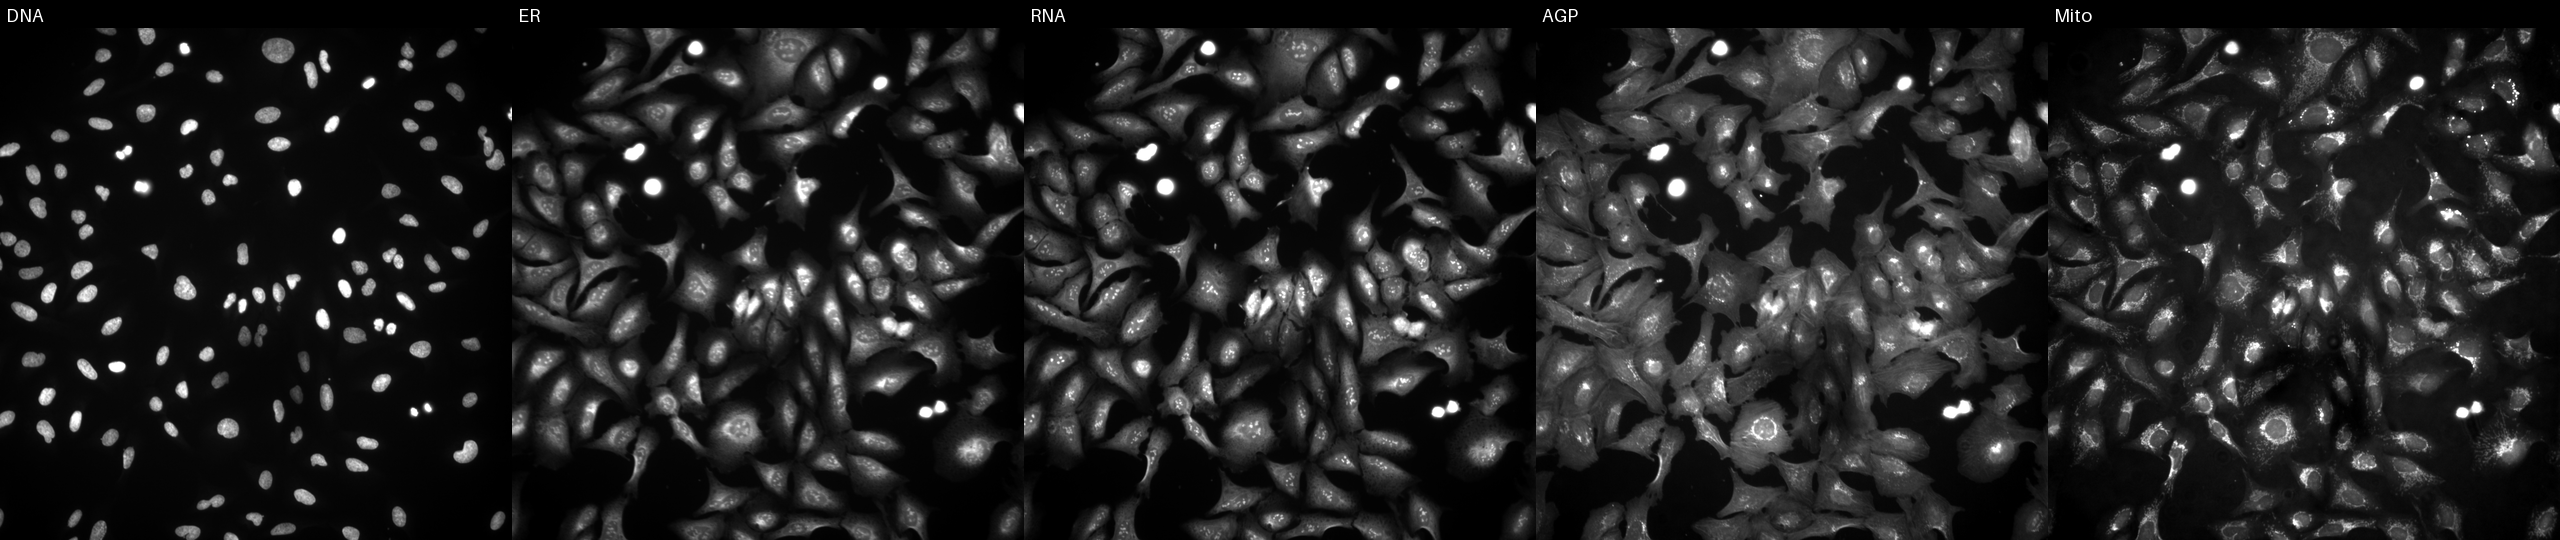
JUMP Cell Painting — ORF plate. U2OS cells overexpressing ERGIC3 via ORF transduction. Channels (left→right): DNA (nuclei); ER (endoplasmic reticulum); RNA (nucleoli and cytoplasmic RNA); AGP (actin cytoskeleton, Golgi, and plasma membrane); Mito (mitochondria). Source 4, plate BR00124790, well D05.